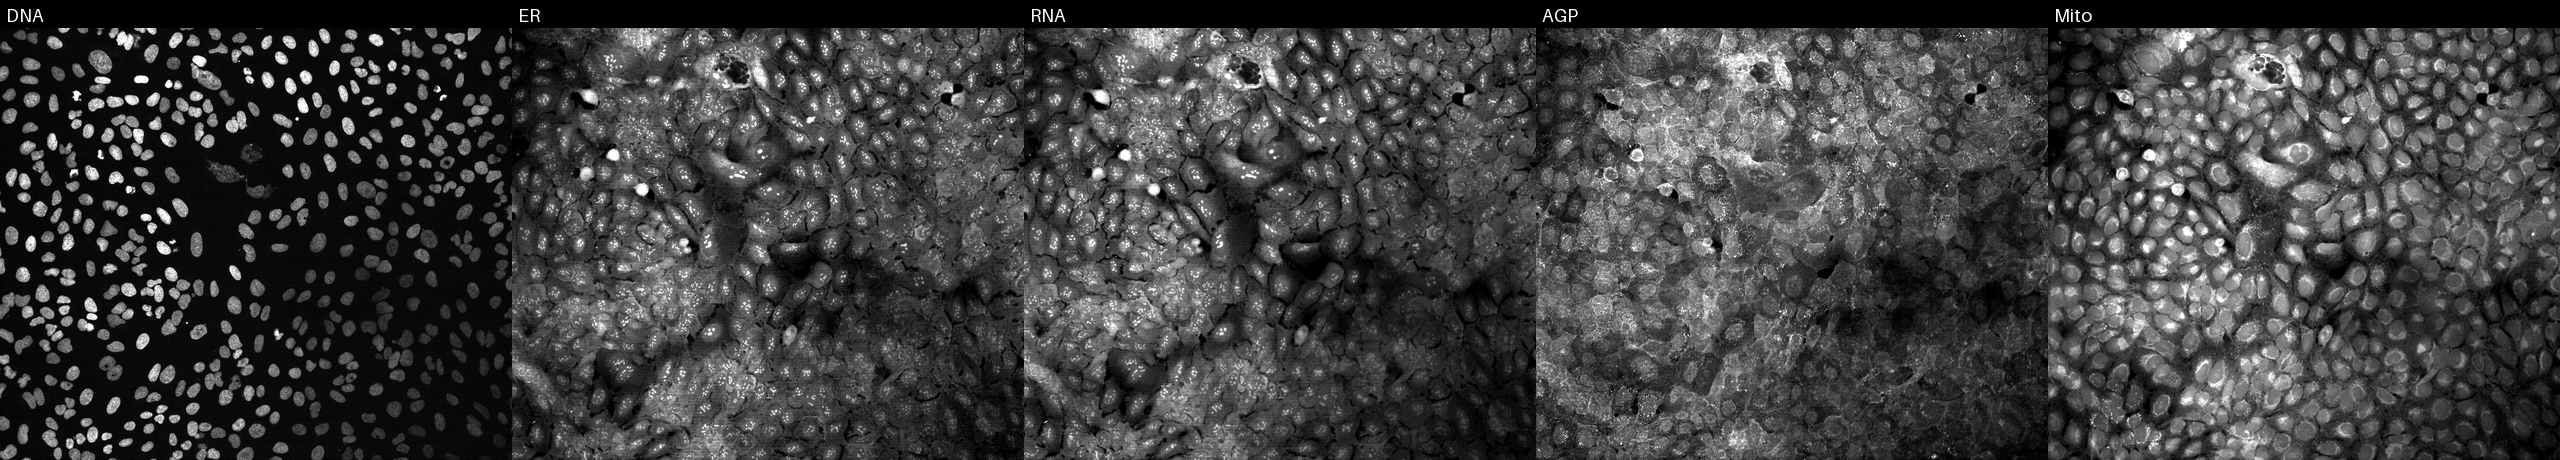
High-content fluorescence microscopy (Cell Painting). Cell line: U2OS. Perturbation: following CRISPR knockout of DFFA. Panels show, left to right, Hoechst 33342, concanavalin A, SYTO 14, phalloidin and WGA, MitoTracker. Source 13, plate CP-CC9-R1-01, well J22.